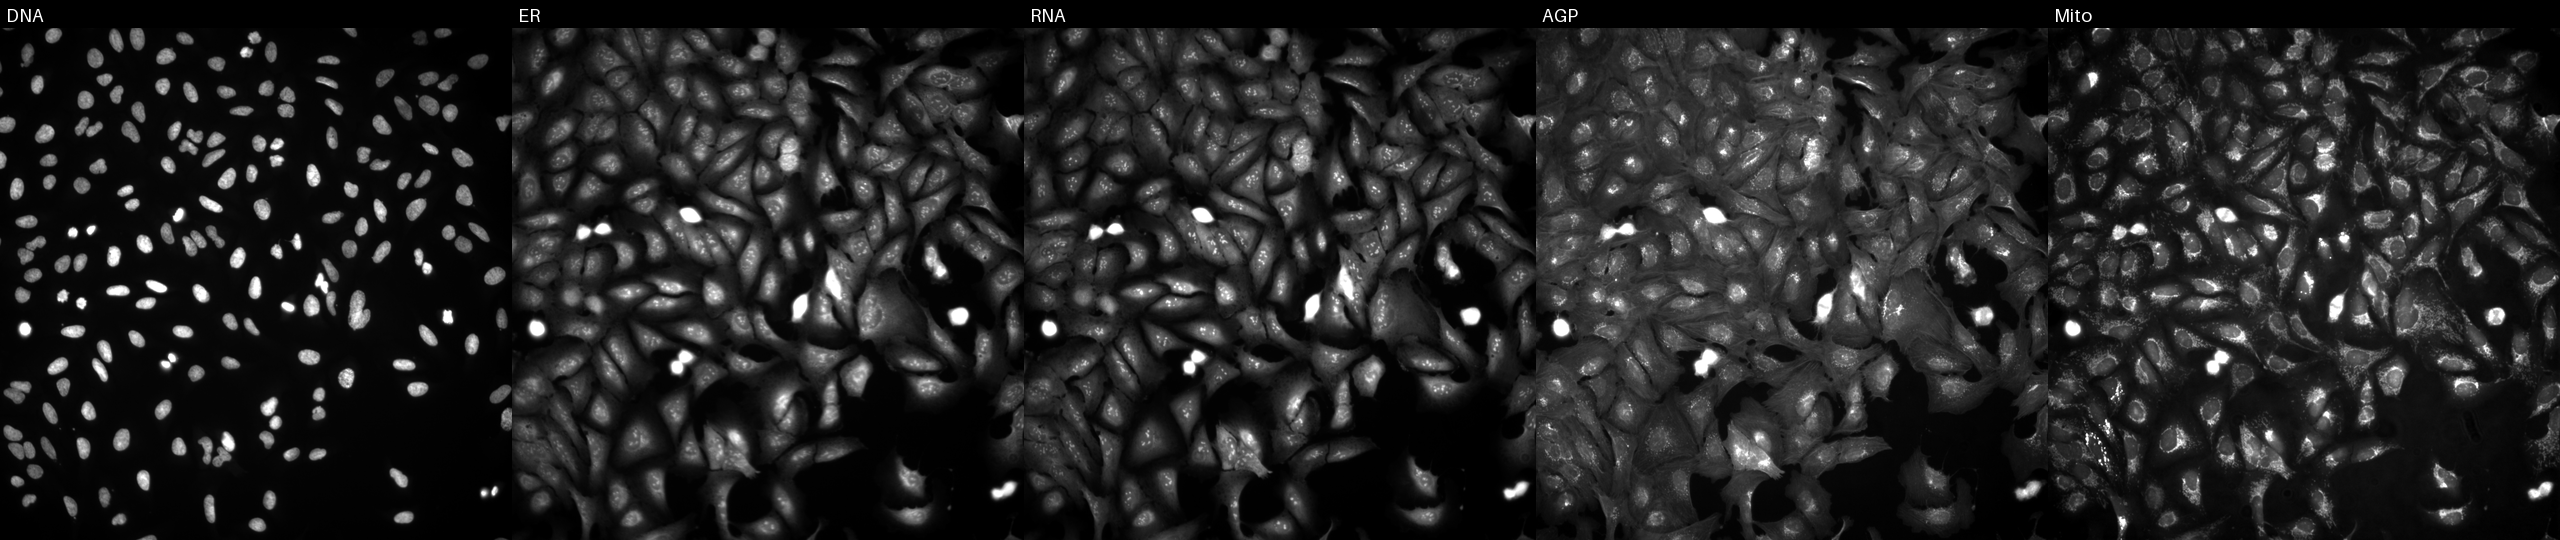
High-content fluorescence microscopy (Cell Painting). Cell line: U2OS. Perturbation: untreated (empty-well control) (JUMP id JCP2022_999999). Channels (left→right): Hoechst 33342, concanavalin A, SYTO 14, phalloidin and WGA, MitoTracker.